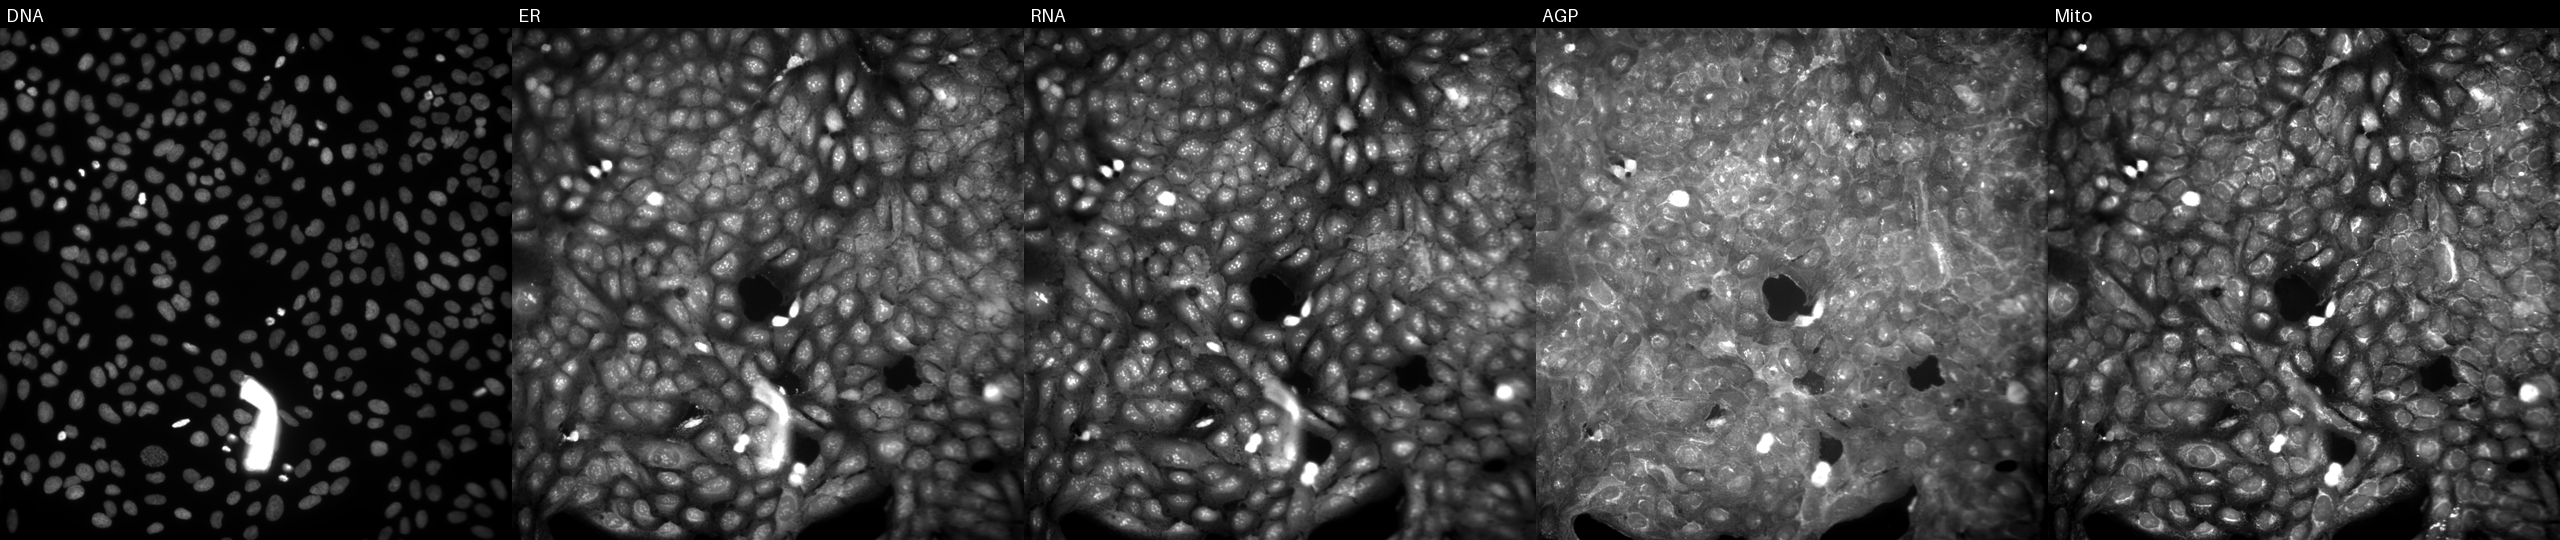
High-content fluorescence microscopy (Cell Painting). Cell line: U2OS. Perturbation: exposed to a small-molecule compound (InChIKey SVFPOOZIQQKCKN-UHFFFAOYSA-N). Channels (left→right): Hoechst 33342, concanavalin A, SYTO 14, phalloidin and WGA, MitoTracker.